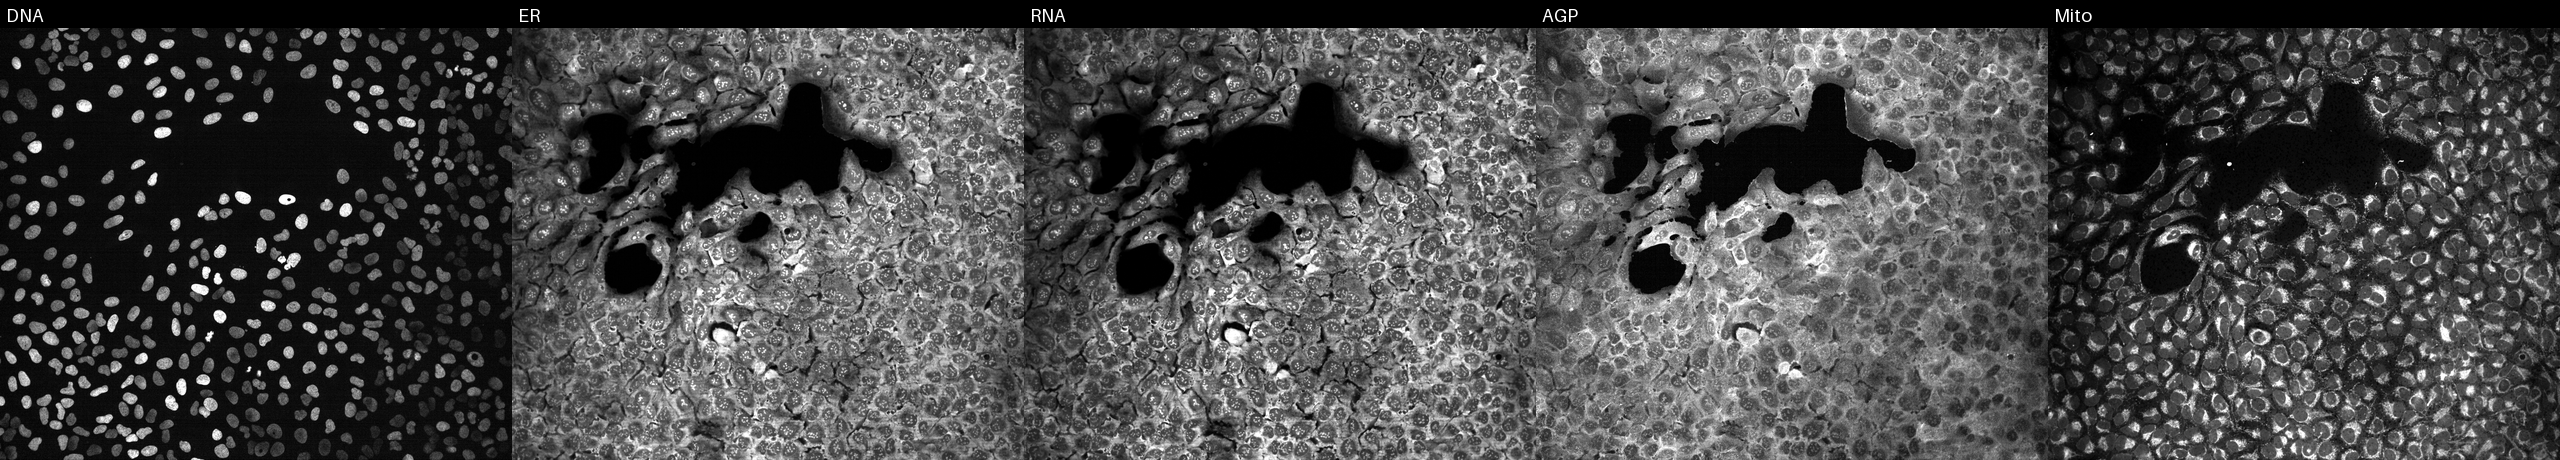
Panels show, left to right, DNA, ER, RNA, AGP, and Mito. U2OS osteosarcoma cells exposed to the positive-control compound quinidine. Cell Painting assay, JUMP-CP dataset. Source 13, plate CP-CC9-R3-01, well C24.